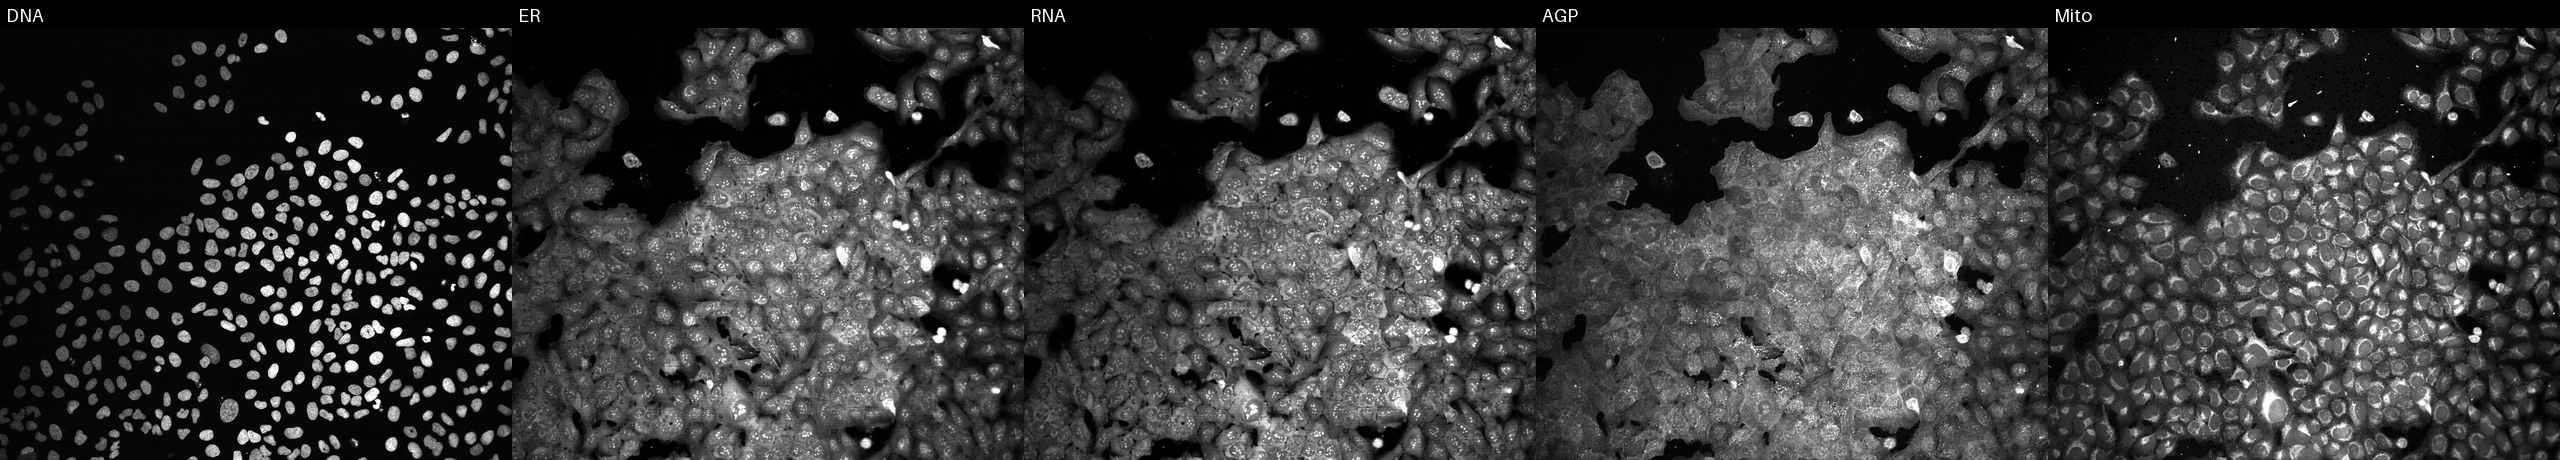
Five-channel Cell Painting image of U2OS cells treated with NVS-PAK1-1 (positive-control compound). From left to right: Hoechst 33342, concanavalin A, SYTO 14, phalloidin and WGA, MitoTracker.